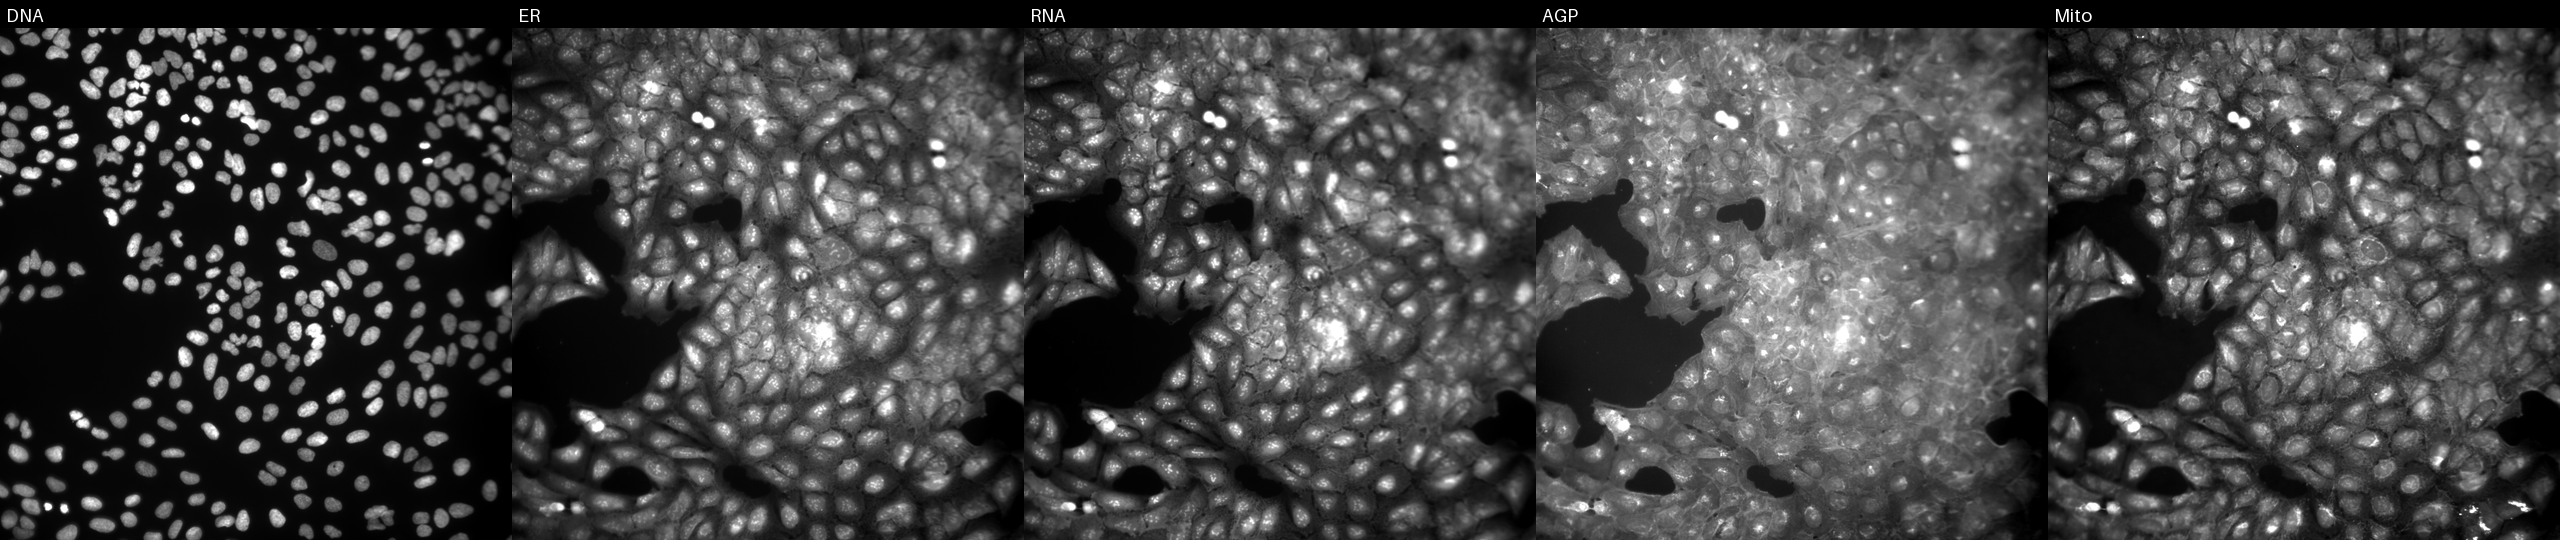
U2OS cells, Cell Painting assay, exposed to a small-molecule compound (JUMP id JCP2022_084862). From left to right: DNA, ER, RNA, AGP, and Mito. Each panel is percentile-stretched 16-bit fluorescence.